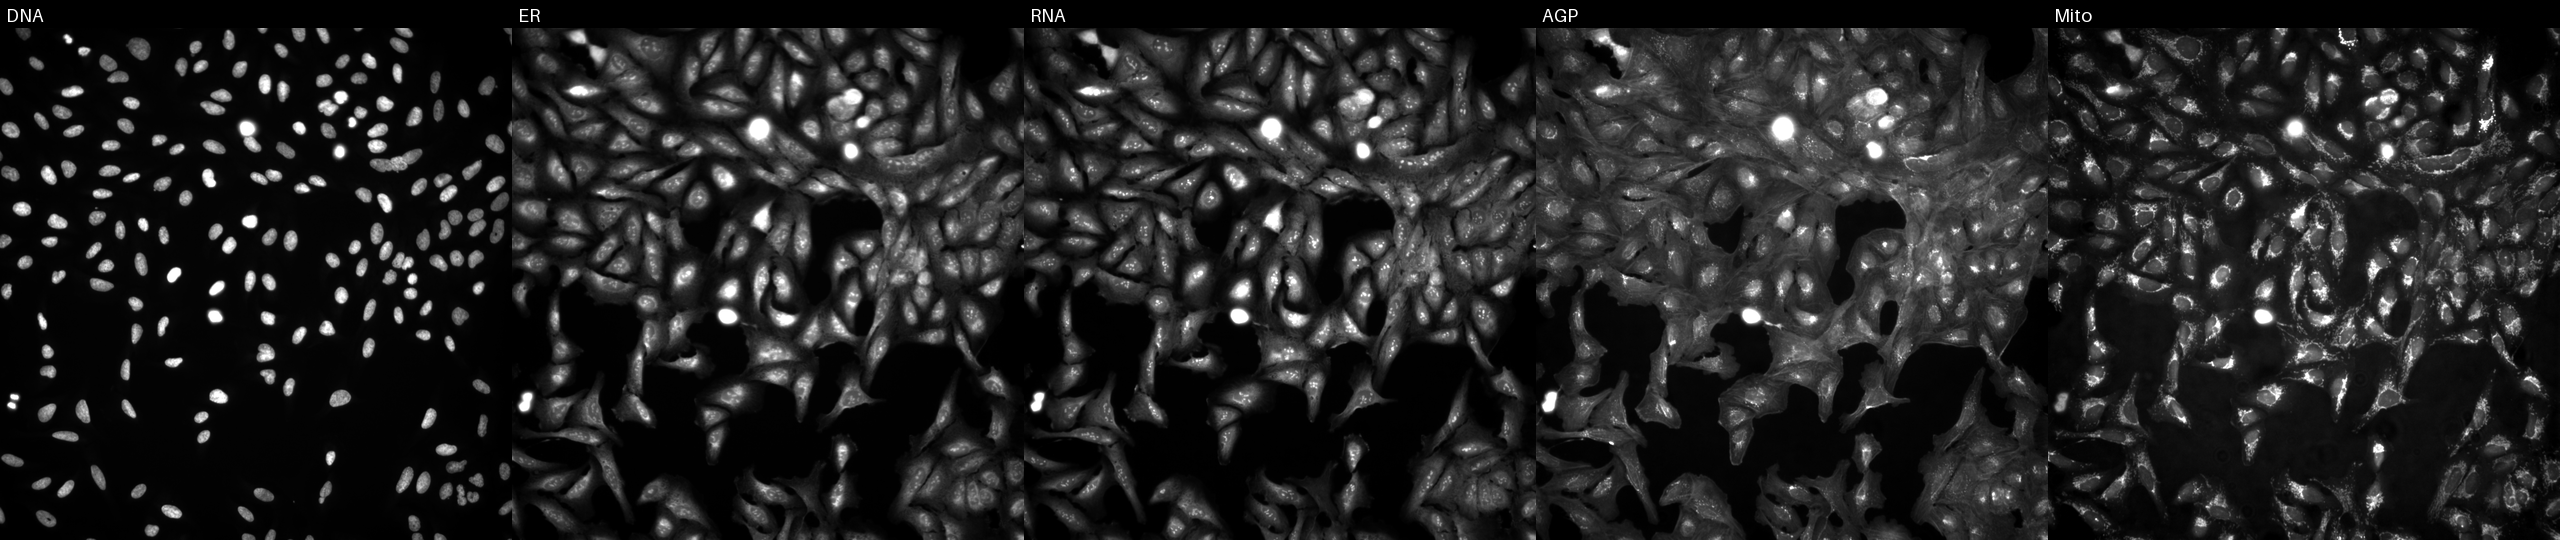
U2OS cells, Cell Painting assay, in an empty control well (no perturbation) (JUMP id JCP2022_999999). From left to right: DNA, ER, RNA, AGP, and Mito. Each panel is percentile-stretched 16-bit fluorescence.